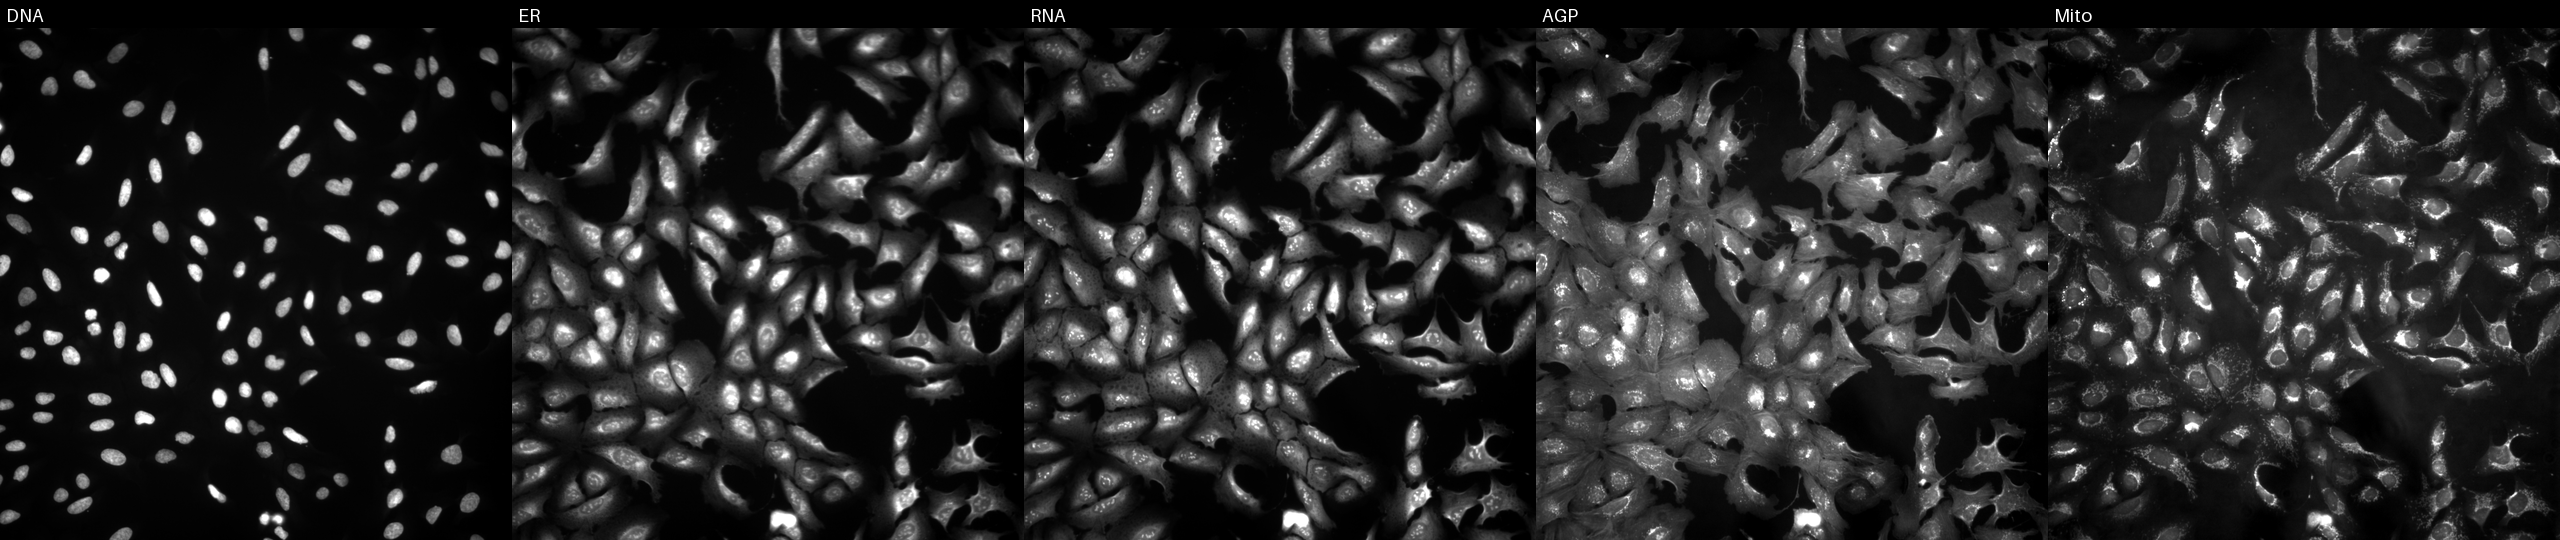
Five-channel Cell Painting image of U2OS cells overexpressing SNX31 via ORF transduction (JUMP id JCP2022_912439). Channels (left→right): DNA (nuclei); ER (endoplasmic reticulum); RNA (nucleoli and cytoplasmic RNA); AGP (actin cytoskeleton, Golgi, and plasma membrane); Mito (mitochondria). Source 4, plate BR00121543, well B13.